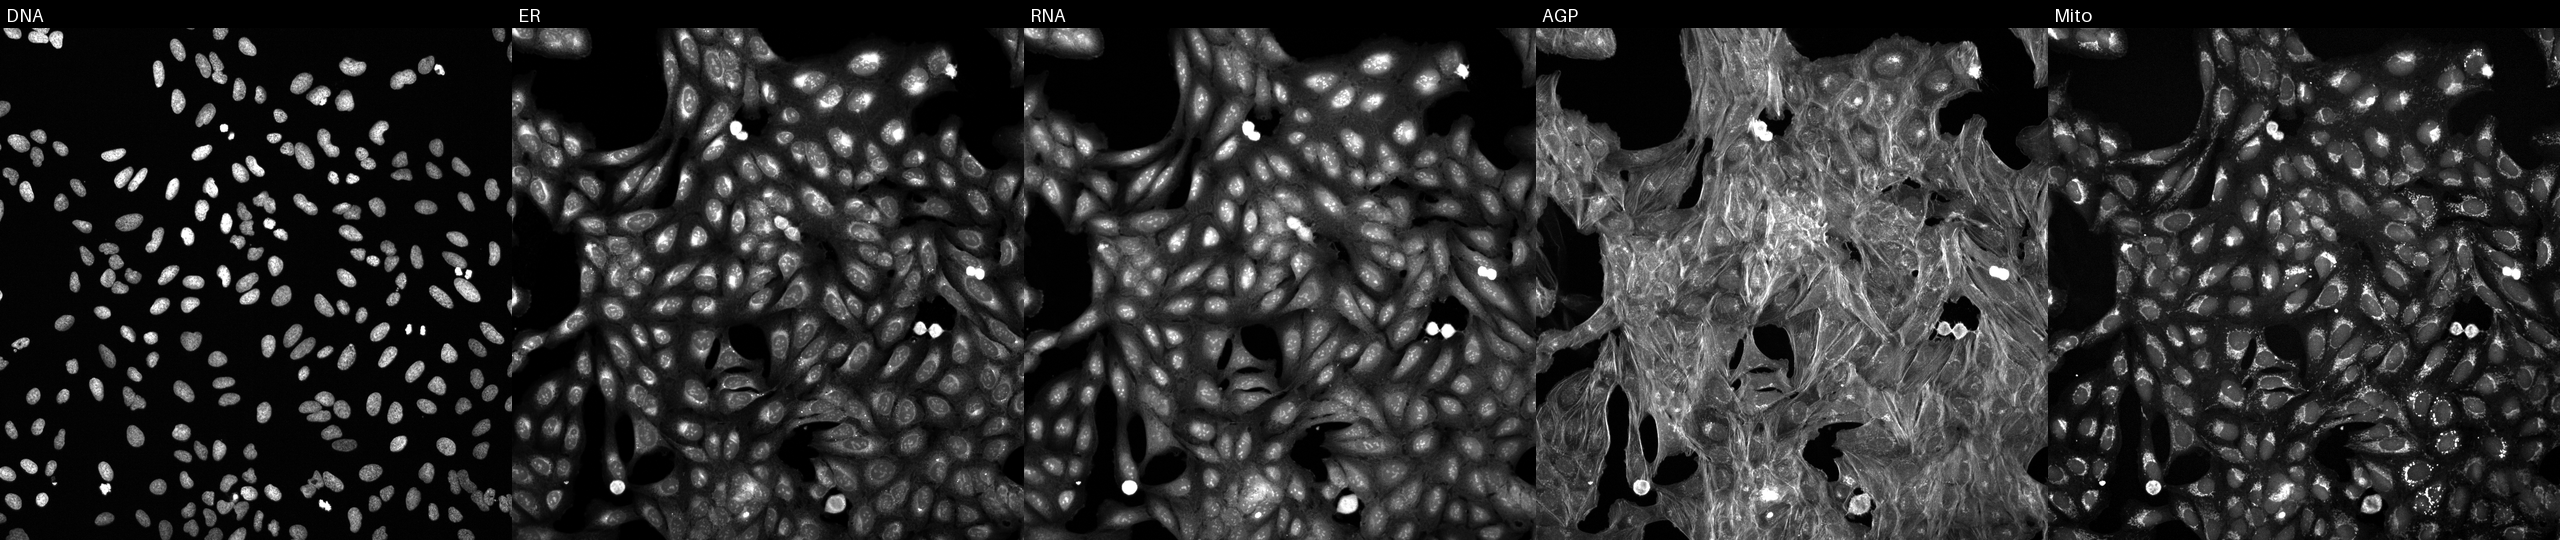
U2OS cells, Cell Painting assay, exposed to DMSO alone as a negative control. Panels show, left to right, Hoechst 33342, concanavalin A, SYTO 14, phalloidin and WGA, MitoTracker. Each panel is percentile-stretched 16-bit fluorescence.